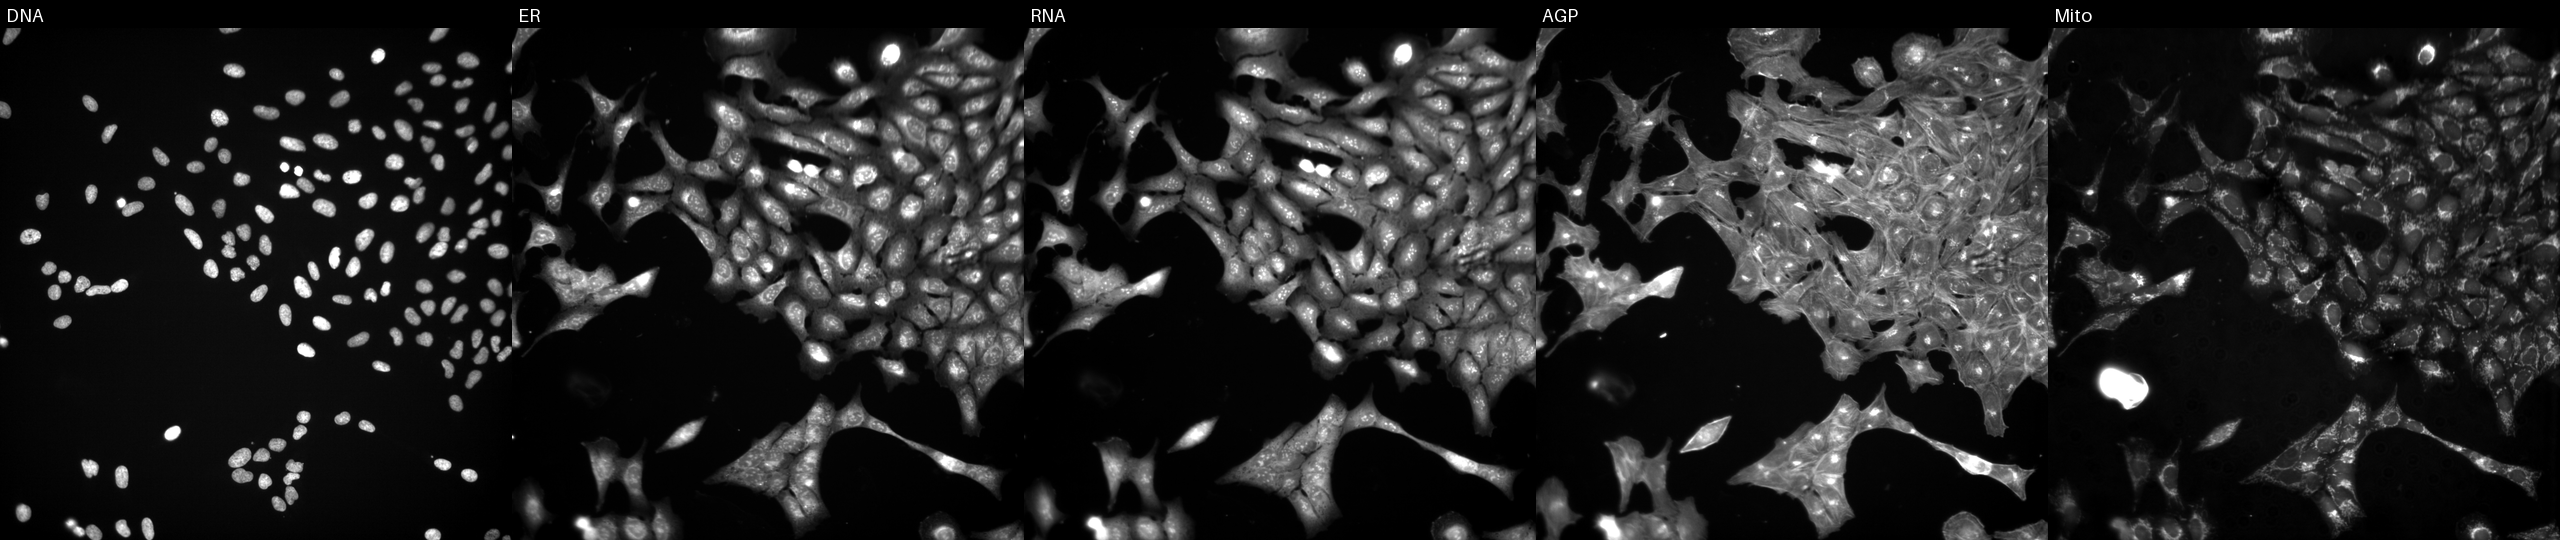
This image strip shows the five Cell Painting channels for a single field of U2OS cells exposed to a small-molecule compound. Panels show, left to right, DNA (nuclei); ER (endoplasmic reticulum); RNA (nucleoli and cytoplasmic RNA); AGP (actin cytoskeleton, Golgi, and plasma membrane); Mito (mitochondria).